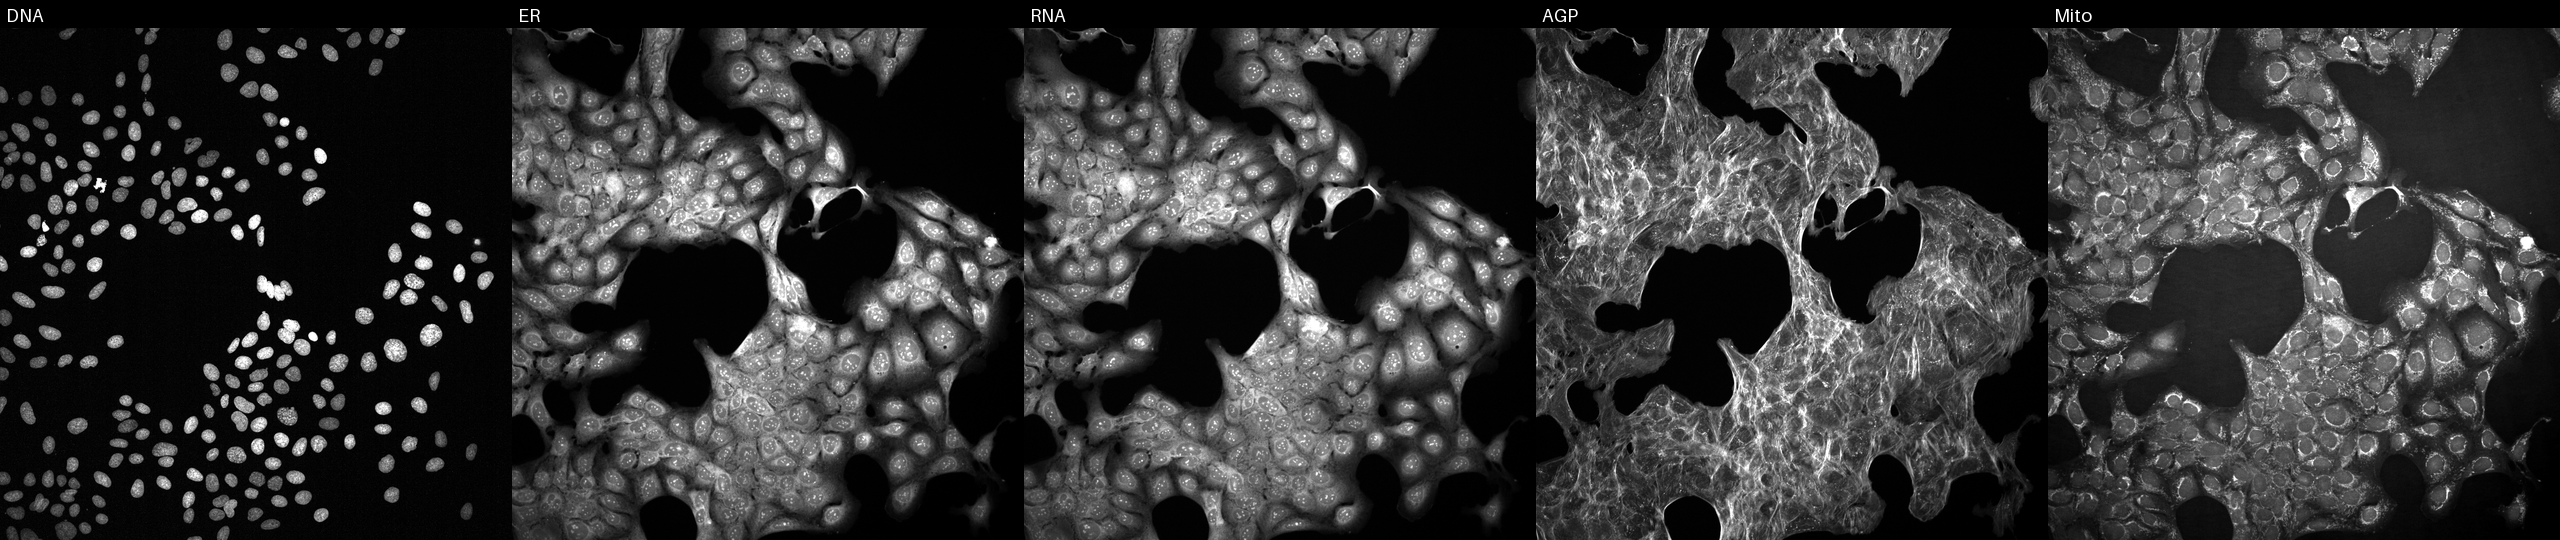
High-content fluorescence microscopy (Cell Painting). Cell line: U2OS. Perturbation: exposed to the positive-control compound LY2109761 (JUMP id JCP2022_035095). Panels show, left to right, Hoechst 33342, concanavalin A, SYTO 14, phalloidin and WGA, MitoTracker.